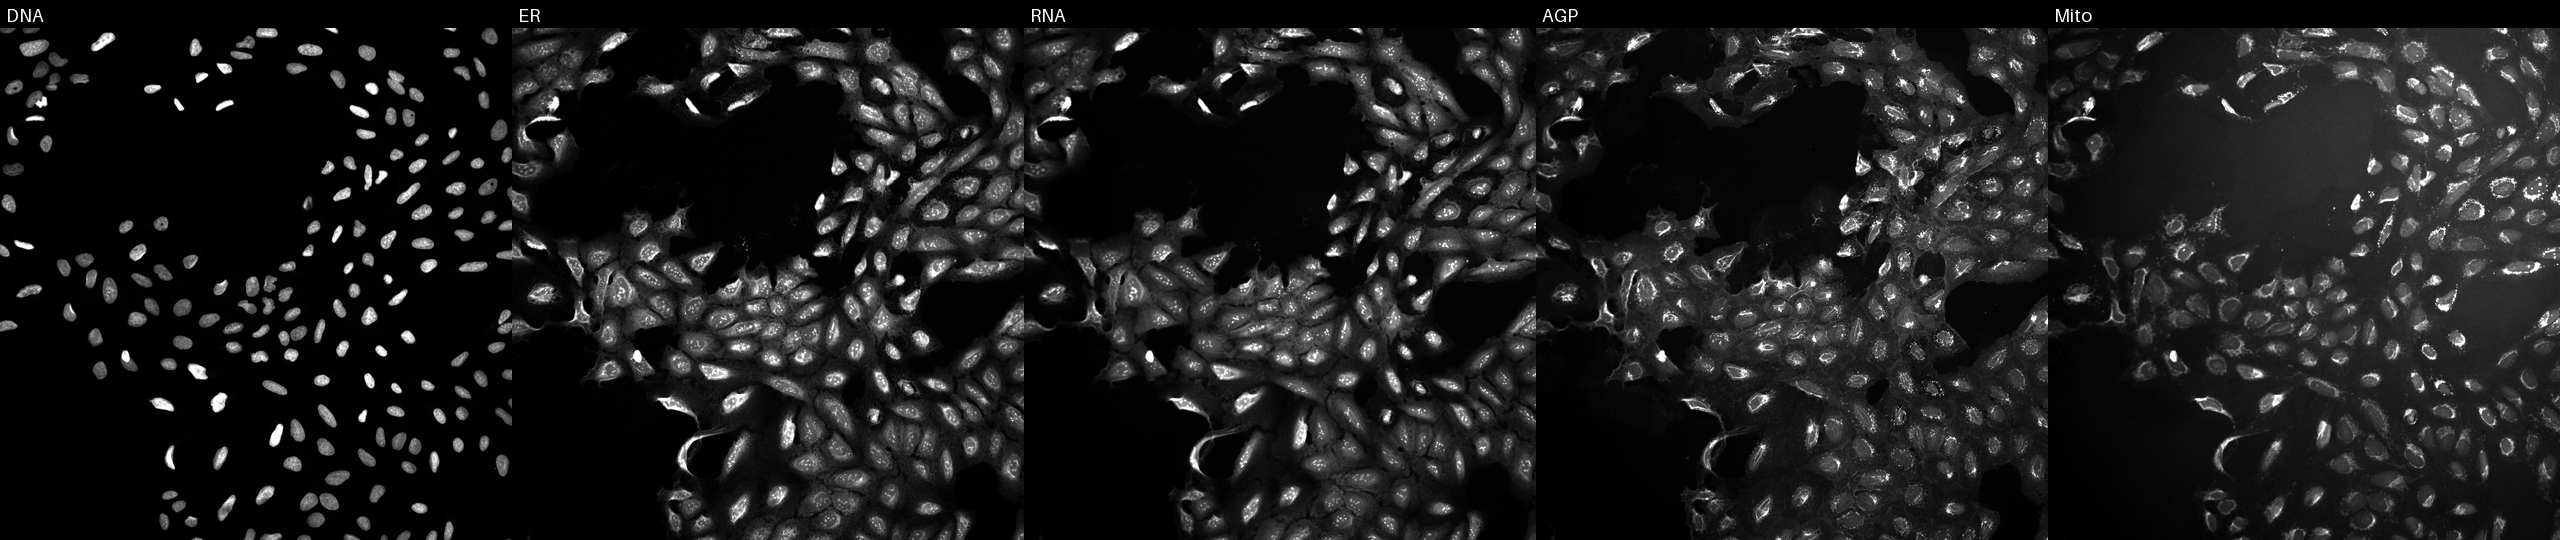
U2OS cells, Cell Painting assay, exposed to a small-molecule compound [SMILES: CC(=O)SCC(Cc1ccccc1)C(=O)NCC(=O)OCc1ccccc1]. From left to right: DNA (nuclei); ER (endoplasmic reticulum); RNA (nucleoli and cytoplasmic RNA); AGP (actin cytoskeleton, Golgi, and plasma membrane); Mito (mitochondria). Each panel is percentile-stretched 16-bit fluorescence. Source 10, plate Dest210803-153958, well F20.